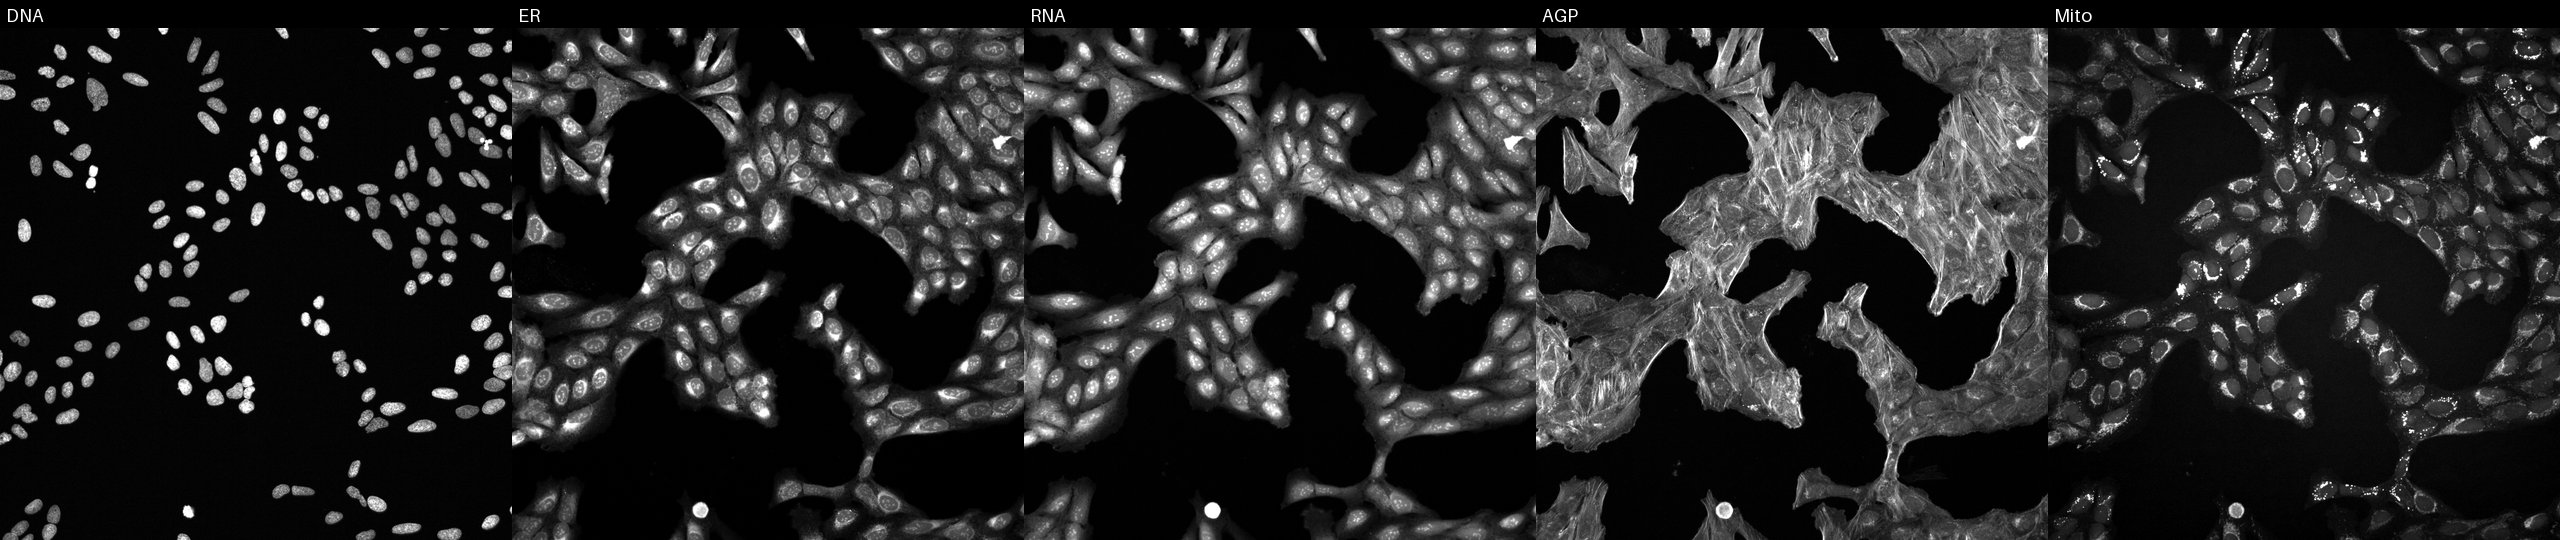
High-content fluorescence microscopy (Cell Painting). Cell line: U2OS. Perturbation: exposed to a small-molecule compound (InChIKey LMWRFEAQTUCLEJ-UHFFFAOYSA-N) (JUMP id JCP2022_050443). Channels (left→right): Hoechst 33342, concanavalin A, SYTO 14, phalloidin and WGA, MitoTracker. Source 6, plate 110000293082, well O12.